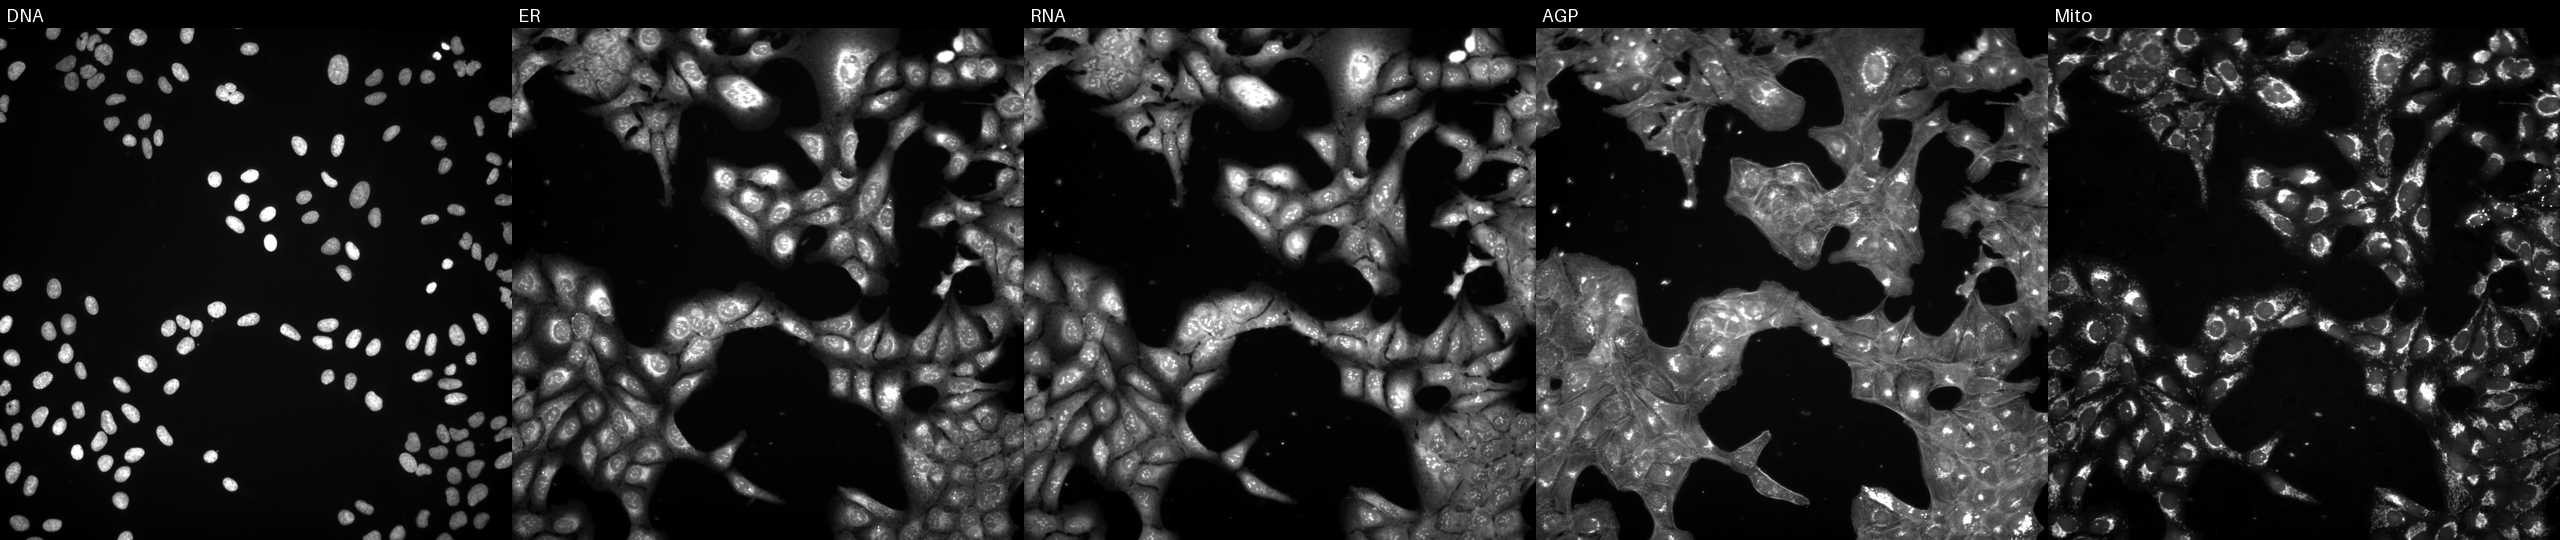
This image strip shows the five Cell Painting channels for a single field of U2OS cells treated with a small-molecule compound (InChIKey PKYKNPLSFOKASK-UHFFFAOYSA-N). The five panels, left to right, show Hoechst 33342, concanavalin A, SYTO 14, phalloidin and WGA, MitoTracker.